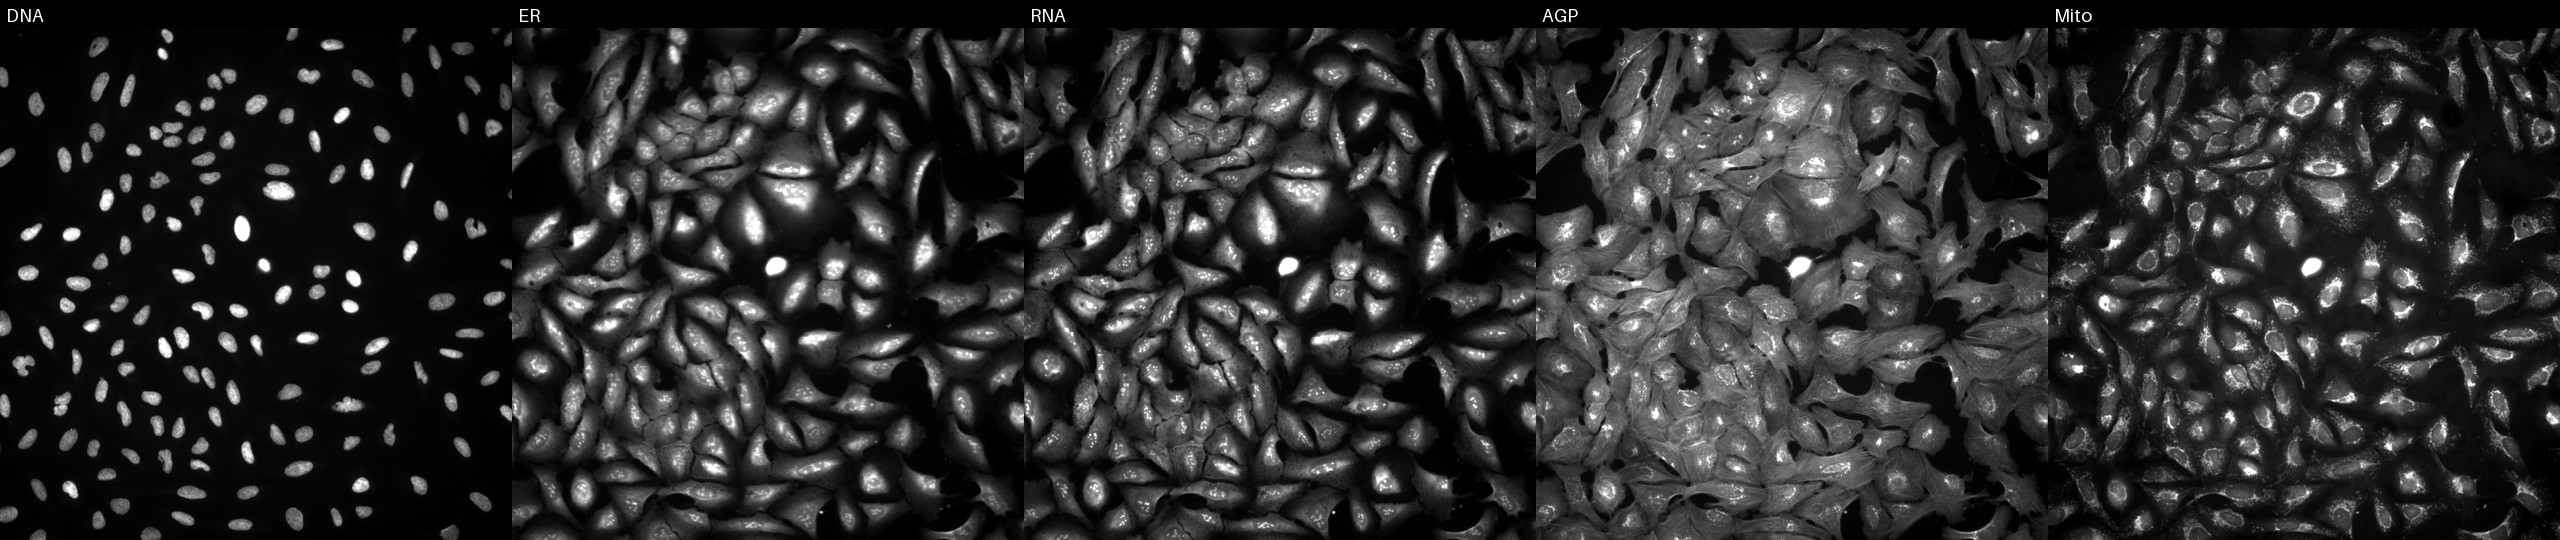
This image strip shows the five Cell Painting channels for a single field of U2OS cells overexpressing SEC22B via ORF transduction. From left to right: DNA (nuclei); ER (endoplasmic reticulum); RNA (nucleoli and cytoplasmic RNA); AGP (actin cytoskeleton, Golgi, and plasma membrane); Mito (mitochondria).